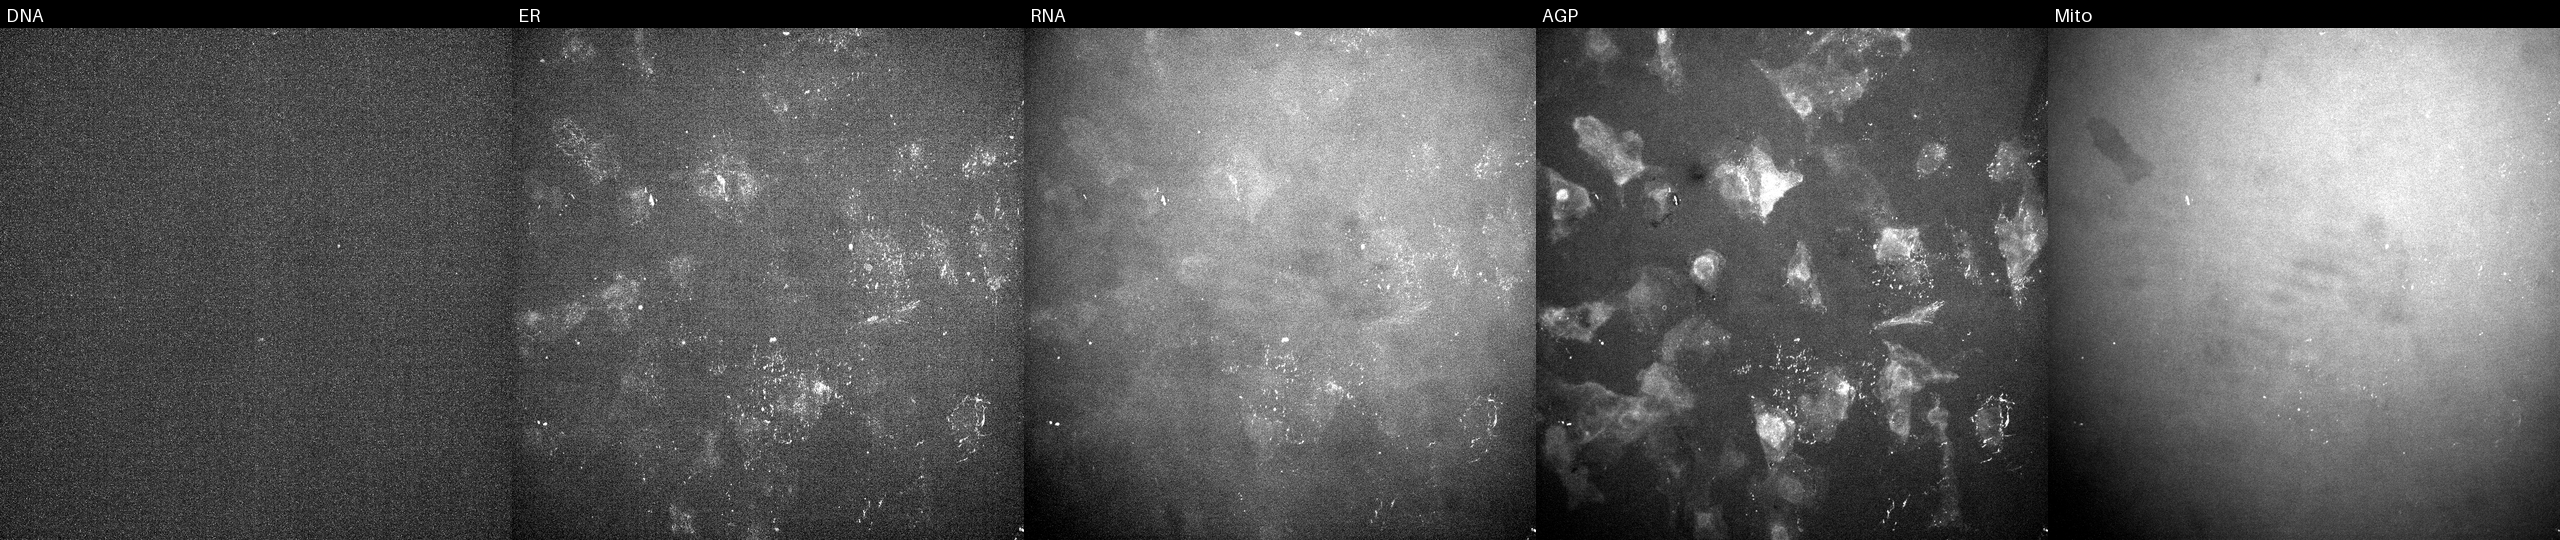
From left to right: DNA, ER, RNA, AGP, and Mito. U2OS osteosarcoma cells treated with a small-molecule compound. Cell Painting assay, JUMP-CP dataset.